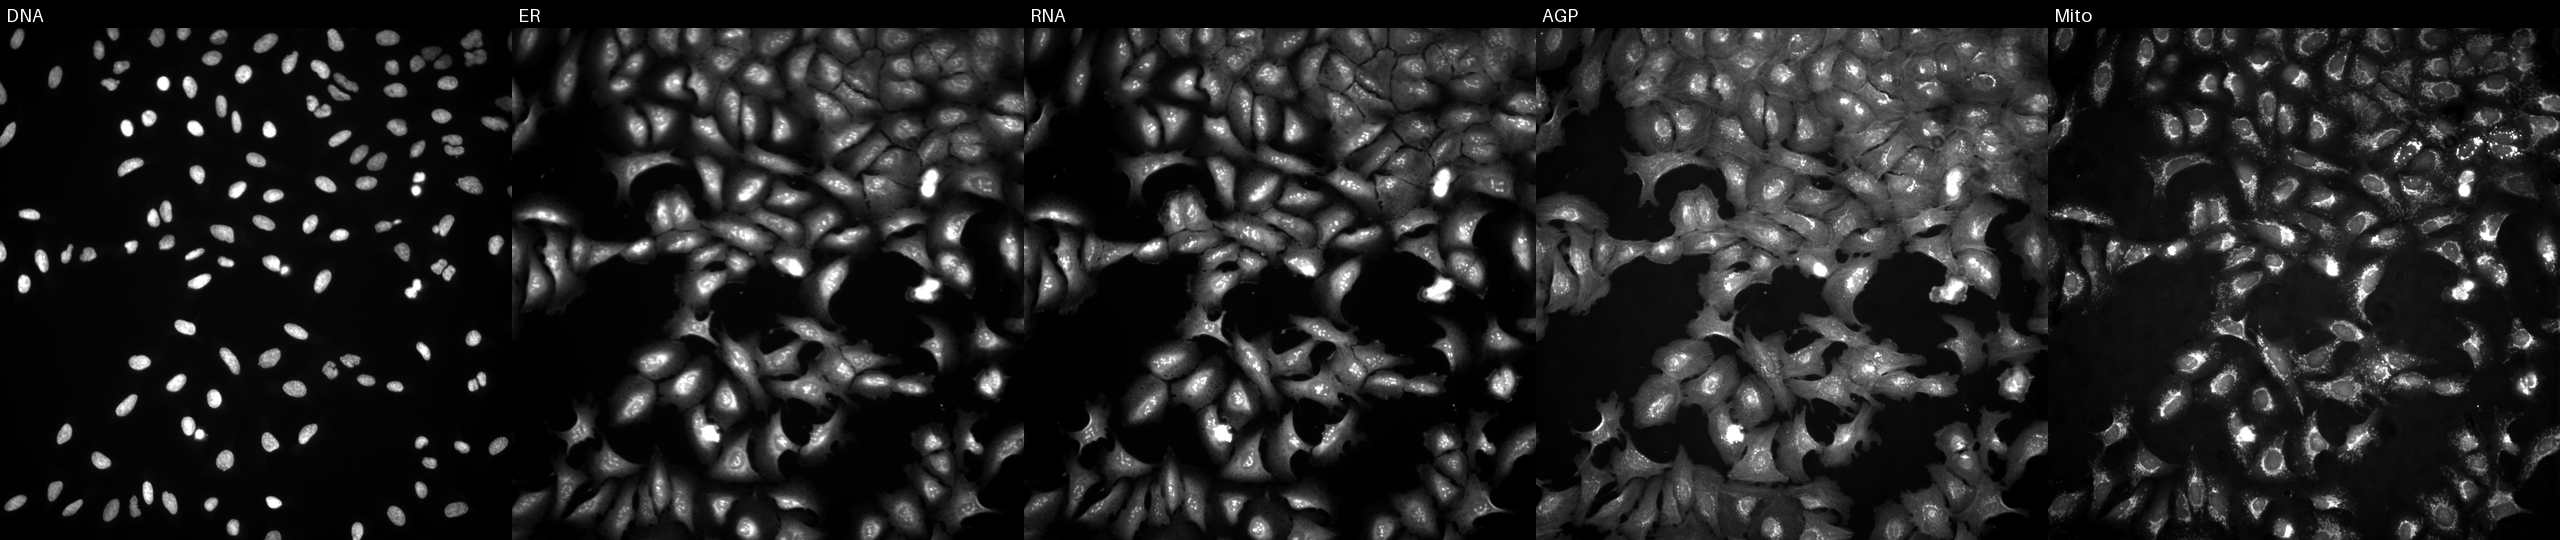
The five panels, left to right, show DNA (nuclei); ER (endoplasmic reticulum); RNA (nucleoli and cytoplasmic RNA); AGP (actin cytoskeleton, Golgi, and plasma membrane); Mito (mitochondria). U2OS osteosarcoma cells transduced with an ORF construct for SLC48A1 (JUMP id JCP2022_903399). Cell Painting assay, JUMP-CP dataset. Source 4, plate BR00124787, well C06.